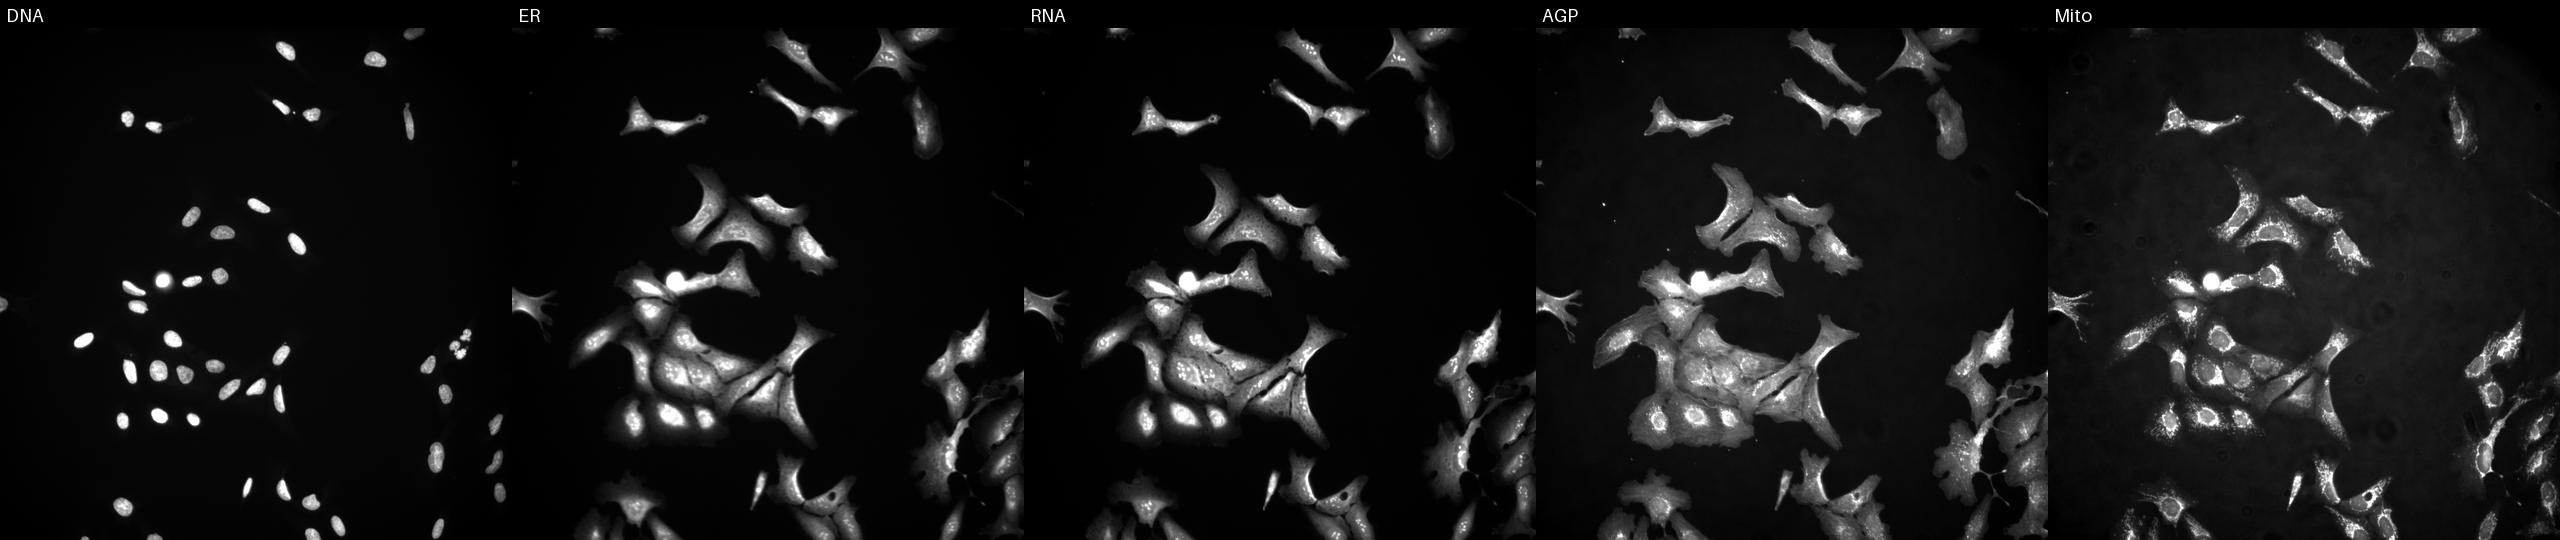
JUMP Cell Painting — ORF plate. U2OS cells with F2RL1 overexpressed (ORF) (JUMP id JCP2022_905788). From left to right: Hoechst 33342, concanavalin A, SYTO 14, phalloidin and WGA, MitoTracker.